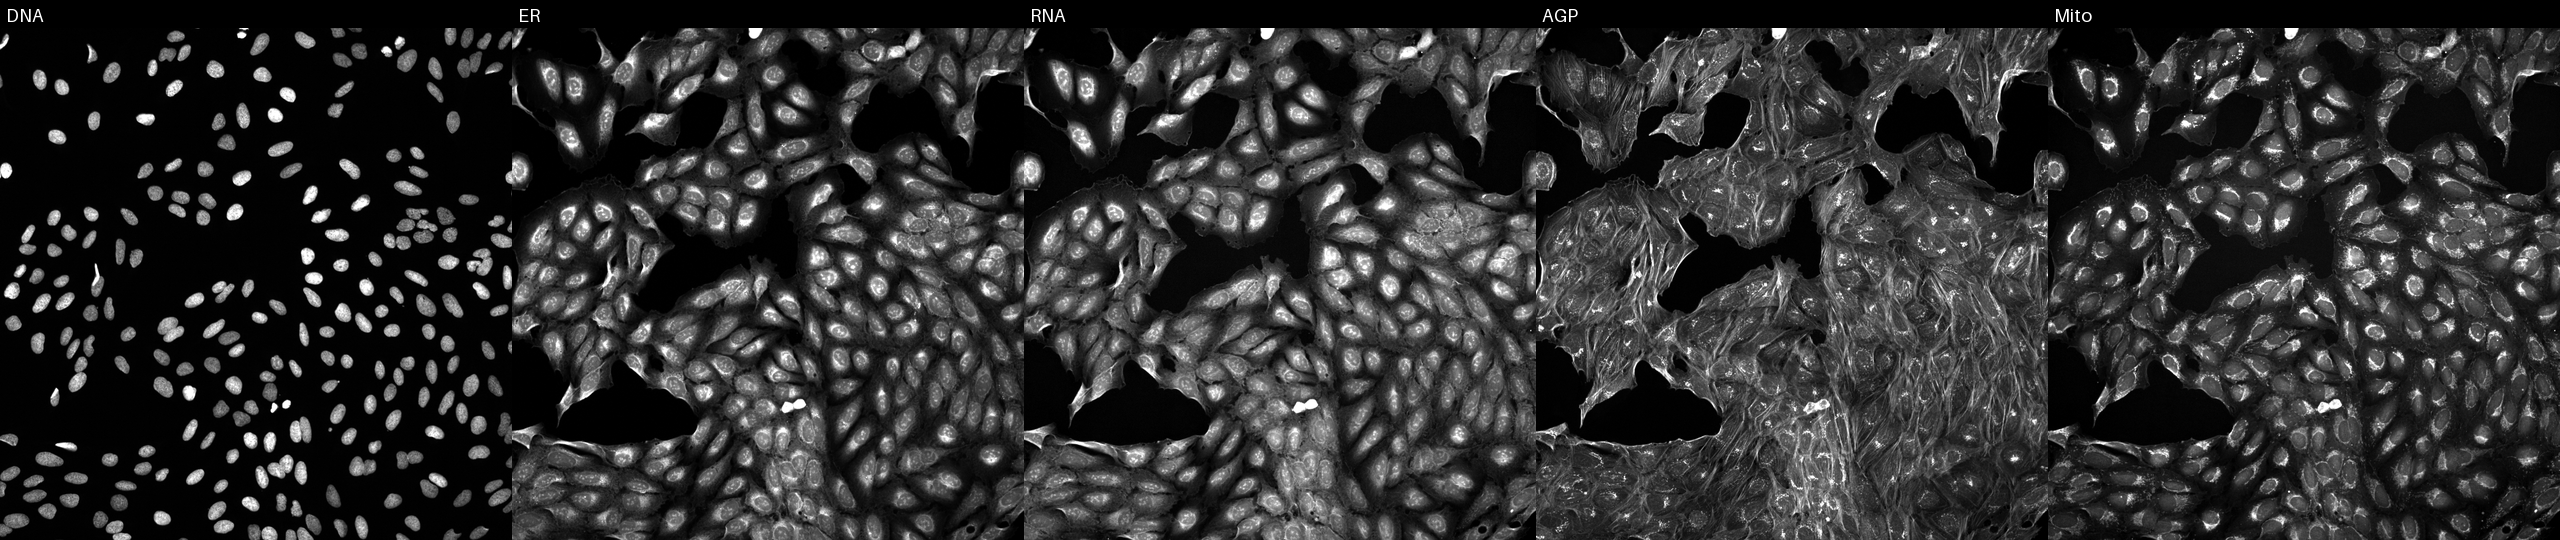
Five-channel Cell Painting image of U2OS cells treated with a small-molecule compound (InChIKey HJYYPODYNSCCOU-UHFFFAOYSA-N) [SMILES: COC1C=COC2(C)Oc3c(C)c(O)c4c(O)c(cc(O)c4c3C2=O)NC(=O)C(C)=CC=CC(C)C(O)C(C)C(O)C(C)C(OC(C)=O)C1C]. The five panels, left to right, show DNA, ER, RNA, AGP, and Mito.